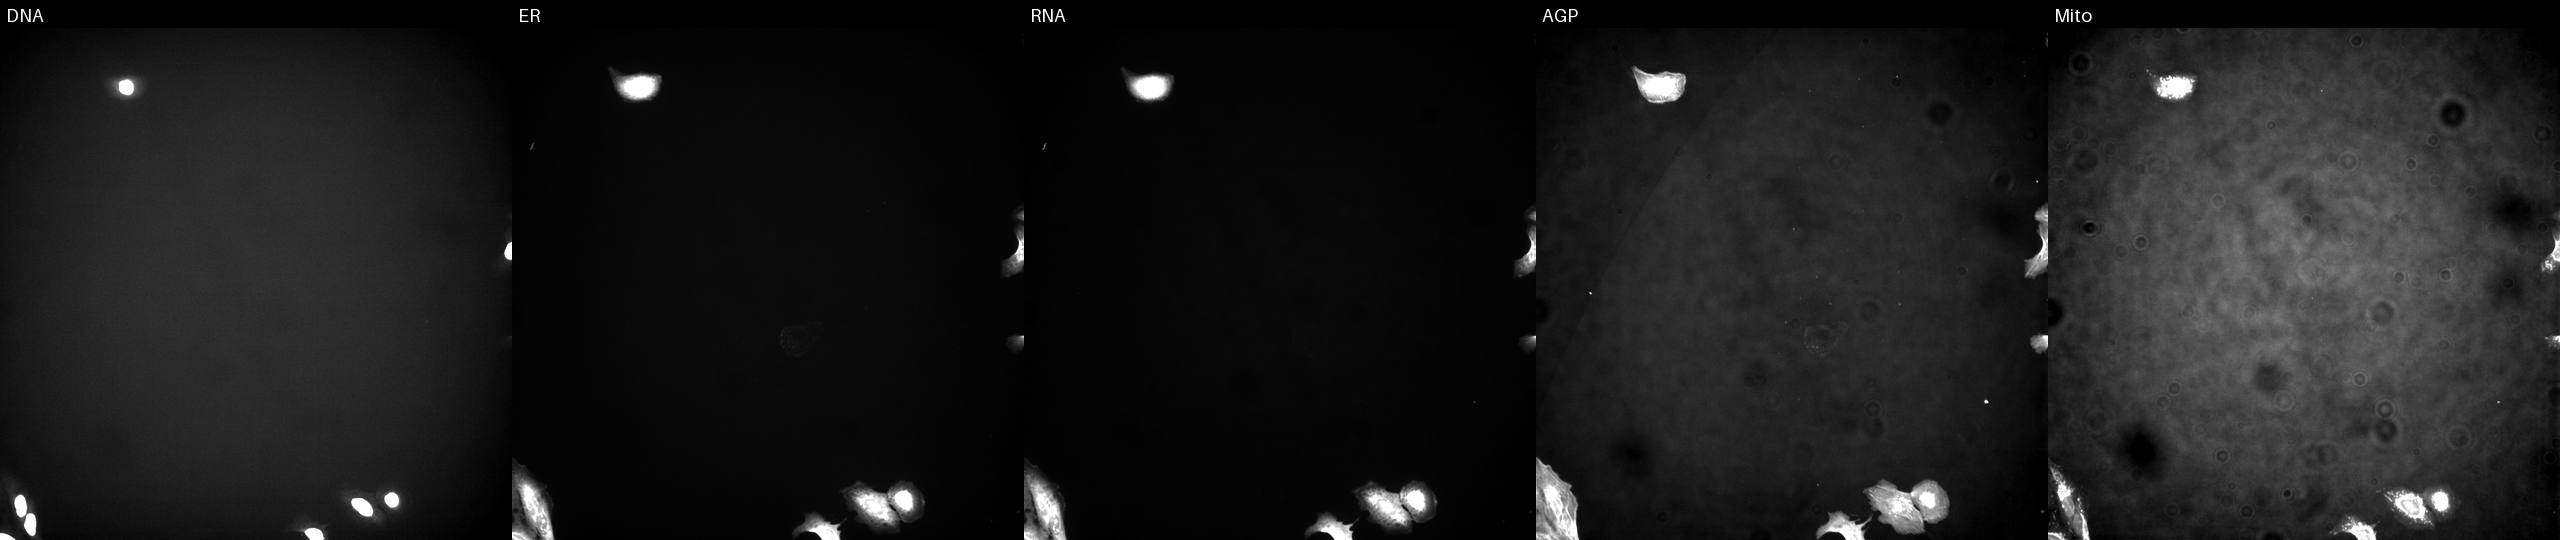
High-content fluorescence microscopy (Cell Painting). Cell line: U2OS. Perturbation: transduced with an ORF construct for CSPP1. Panels show, left to right, DNA (nuclei); ER (endoplasmic reticulum); RNA (nucleoli and cytoplasmic RNA); AGP (actin cytoskeleton, Golgi, and plasma membrane); Mito (mitochondria). Source 4, plate BR00124784, well K07.